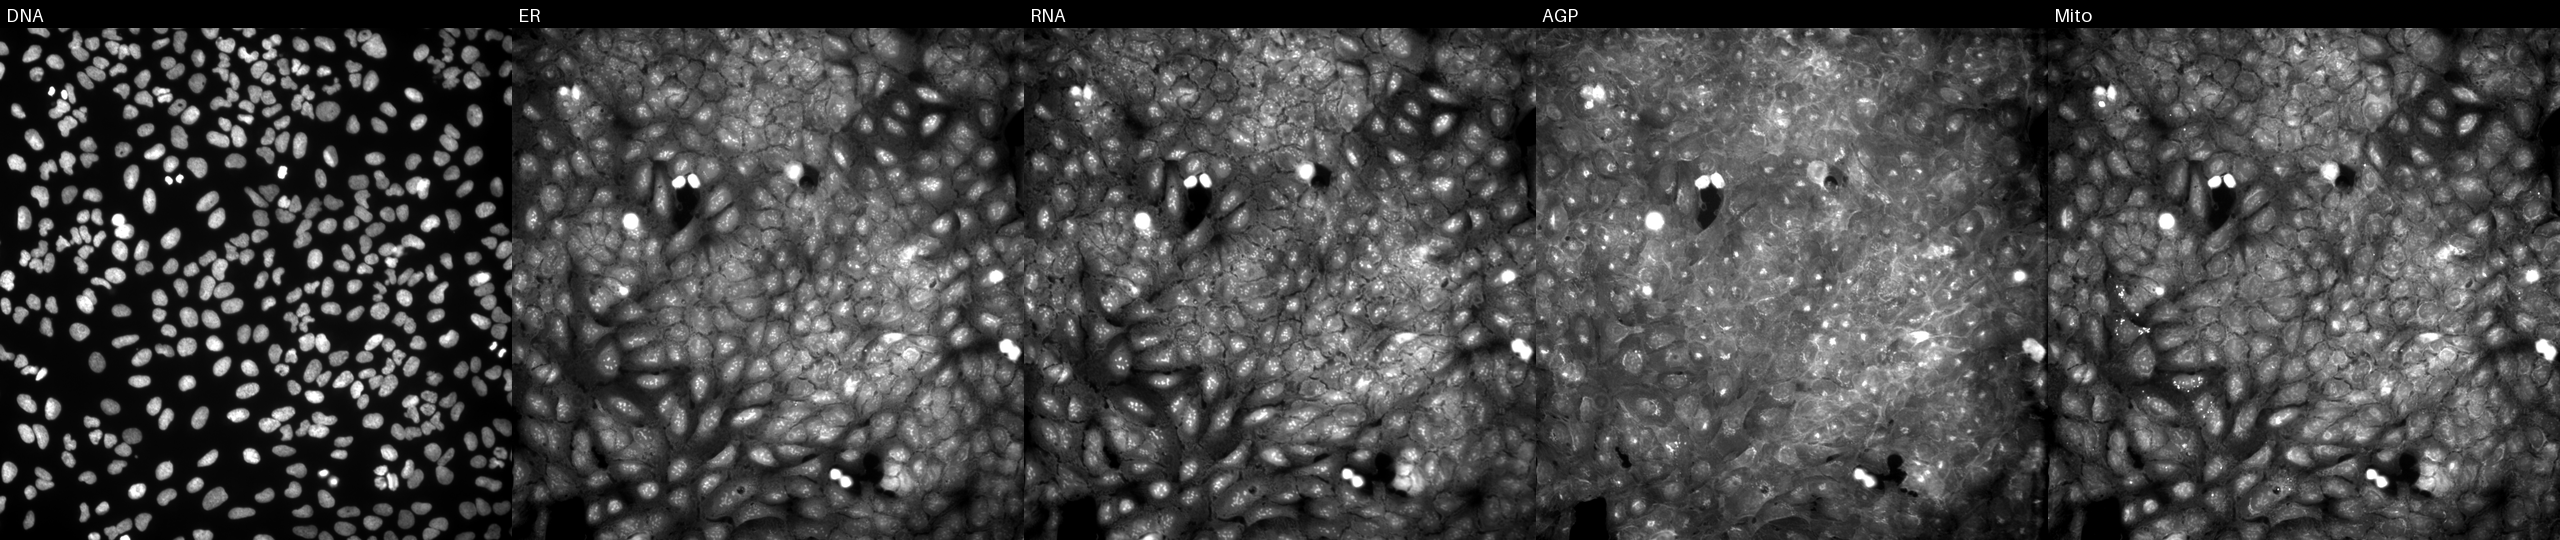
This image strip shows the five Cell Painting channels for a single field of U2OS cells treated with a small-molecule compound. From left to right: Hoechst 33342, concanavalin A, SYTO 14, phalloidin and WGA, MitoTracker. Source 9, plate GR00003381, well L28.